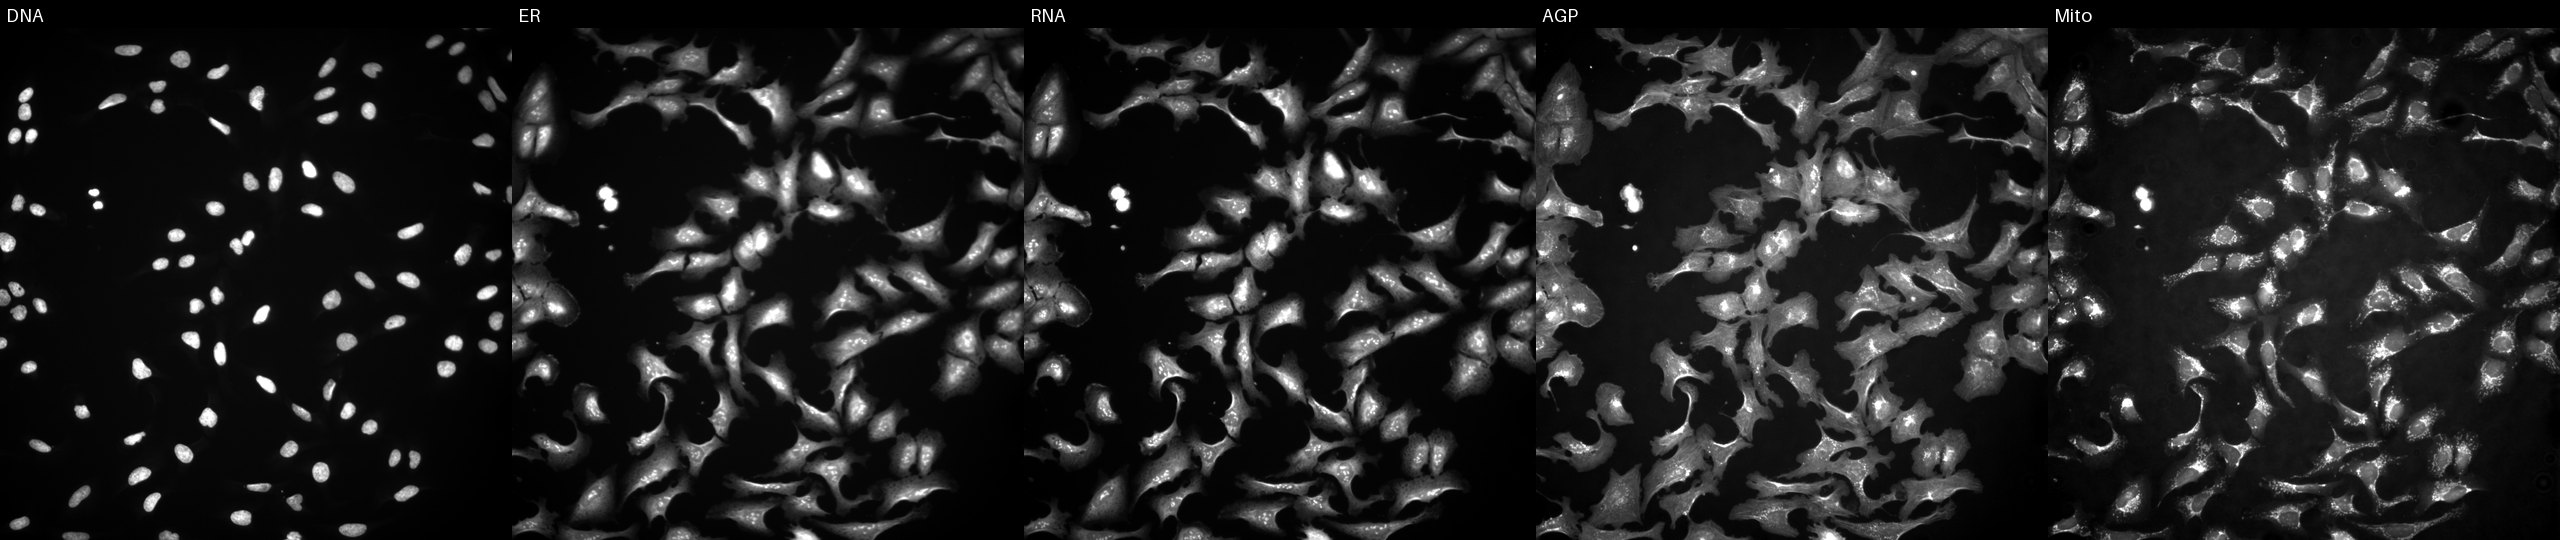
U2OS cells, Cell Painting assay, transduced with an ORF construct for ZNF267 (JUMP id JCP2022_914687). From left to right: Hoechst 33342, concanavalin A, SYTO 14, phalloidin and WGA, MitoTracker. Each panel is percentile-stretched 16-bit fluorescence.